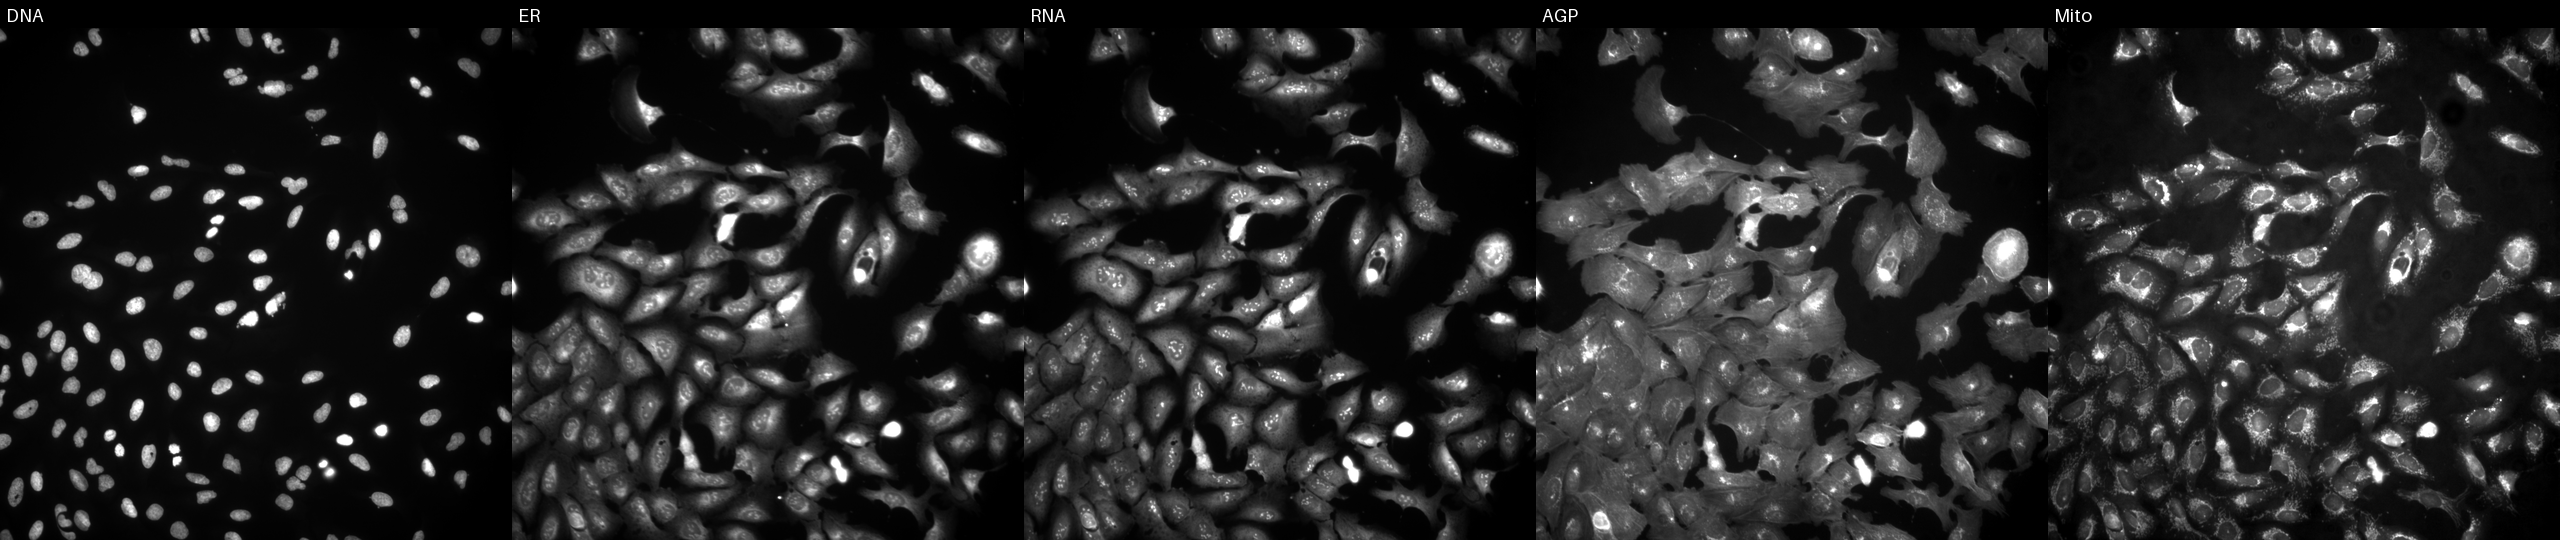
JUMP Cell Painting — ORF plate. U2OS cells overexpressing LPAR1 via ORF transduction (JUMP id JCP2022_900446). The five panels, left to right, show Hoechst 33342, concanavalin A, SYTO 14, phalloidin and WGA, MitoTracker.